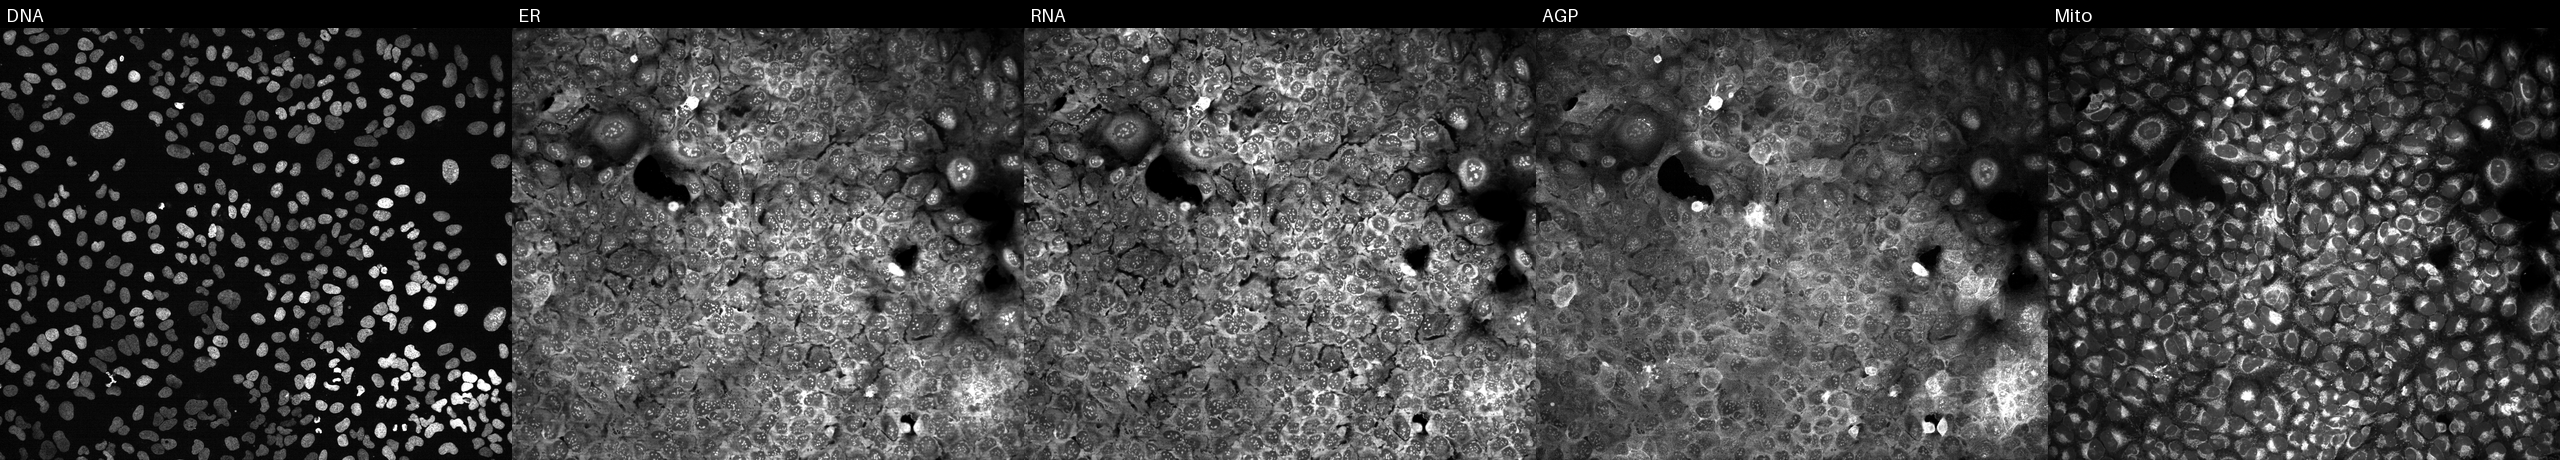
U2OS cells, Cell Painting assay, CRISPR-edited to disrupt CTPS2 (JUMP id JCP2022_801563). Channels (left→right): Hoechst 33342, concanavalin A, SYTO 14, phalloidin and WGA, MitoTracker. Each panel is percentile-stretched 16-bit fluorescence.